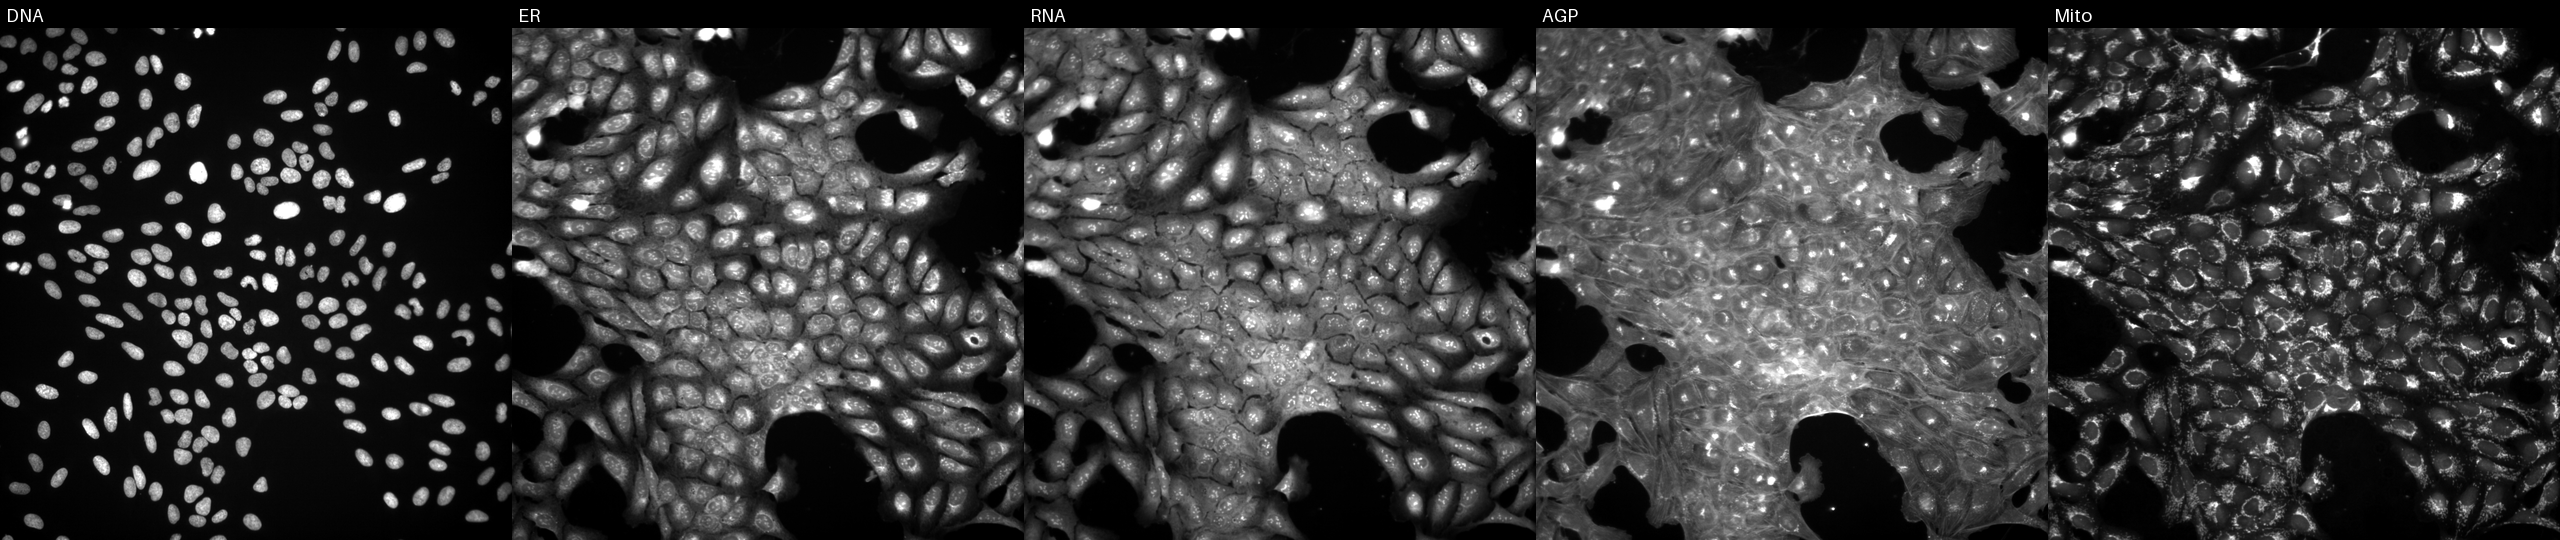
The five panels, left to right, show DNA, ER, RNA, AGP, and Mito. U2OS osteosarcoma cells treated with a small-molecule compound (JUMP id JCP2022_024189). Cell Painting assay, JUMP-CP dataset.